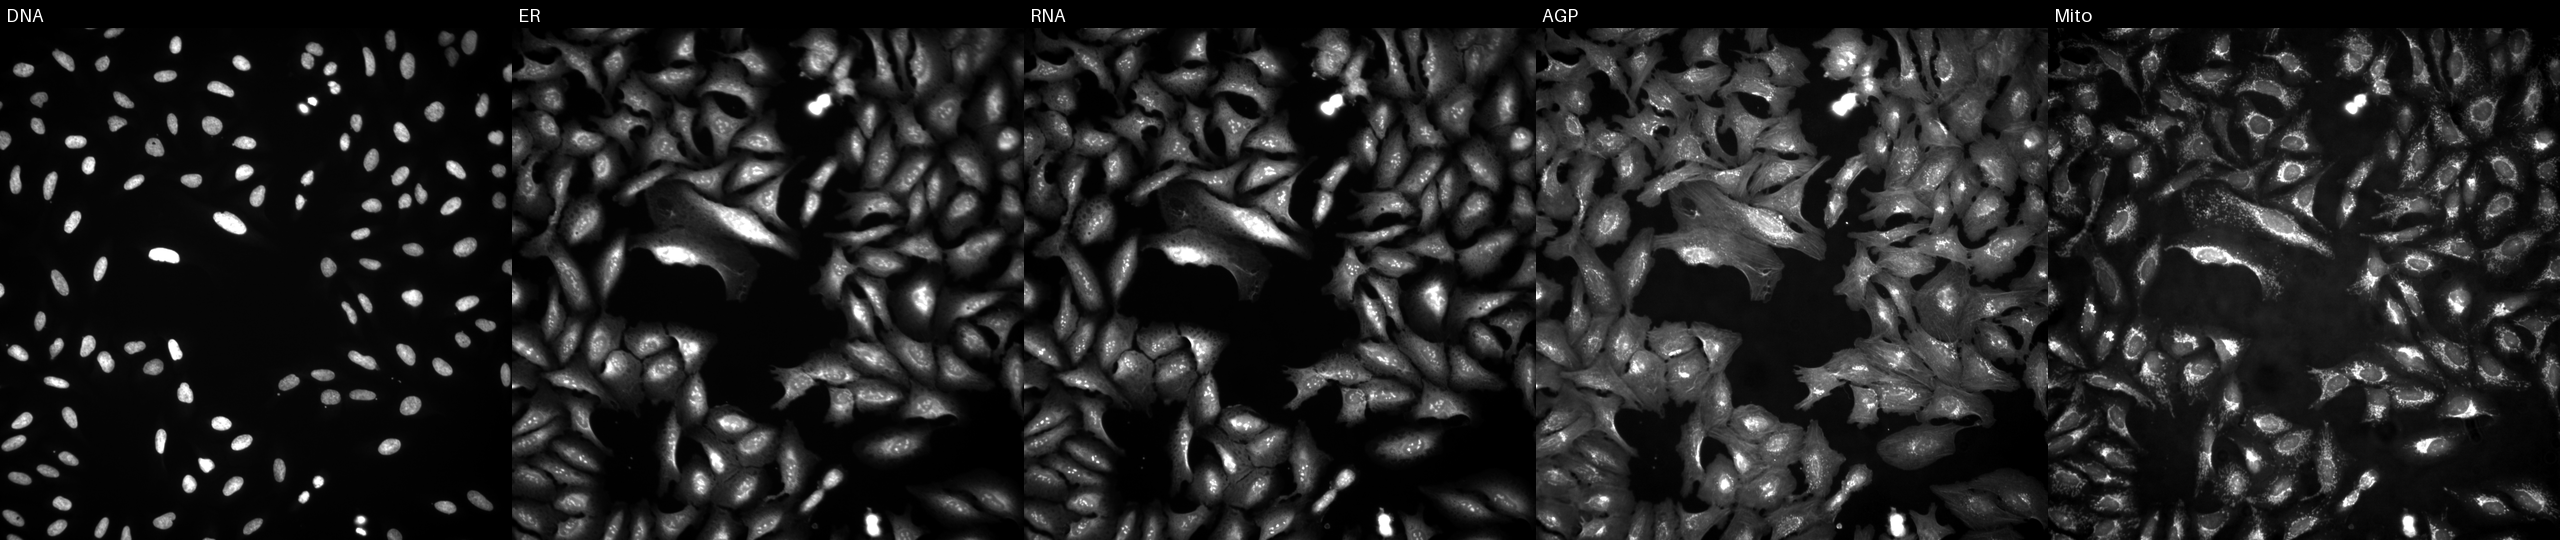
Five-channel Cell Painting image of U2OS cells transduced with an ORF construct for LOC554206 (JUMP id JCP2022_909480). Panels show, left to right, DNA (nuclei); ER (endoplasmic reticulum); RNA (nucleoli and cytoplasmic RNA); AGP (actin cytoskeleton, Golgi, and plasma membrane); Mito (mitochondria).